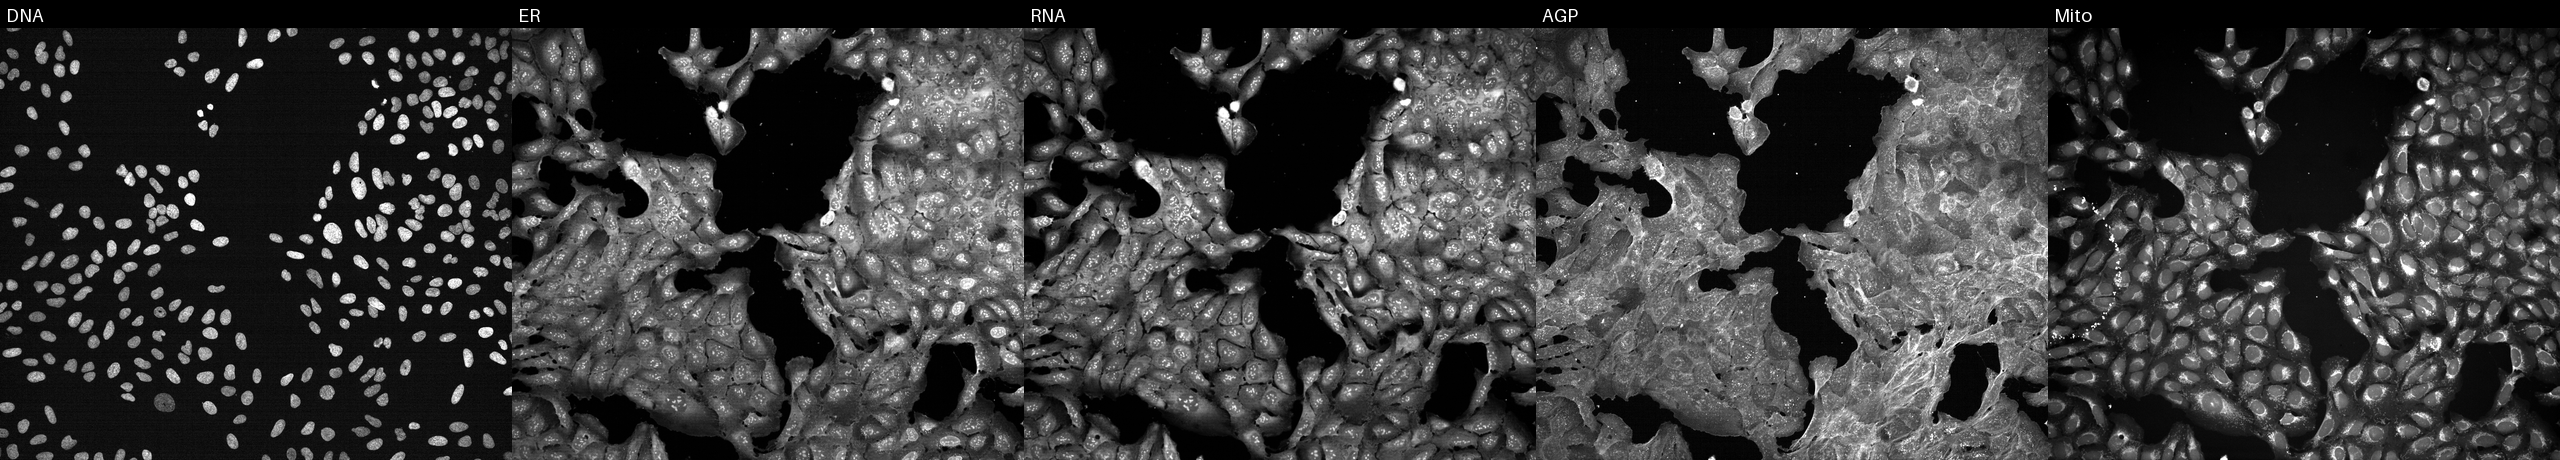
Five-channel Cell Painting image of U2OS cells treated with DMSO vehicle only (negative control). The five panels, left to right, show Hoechst 33342, concanavalin A, SYTO 14, phalloidin and WGA, MitoTracker.